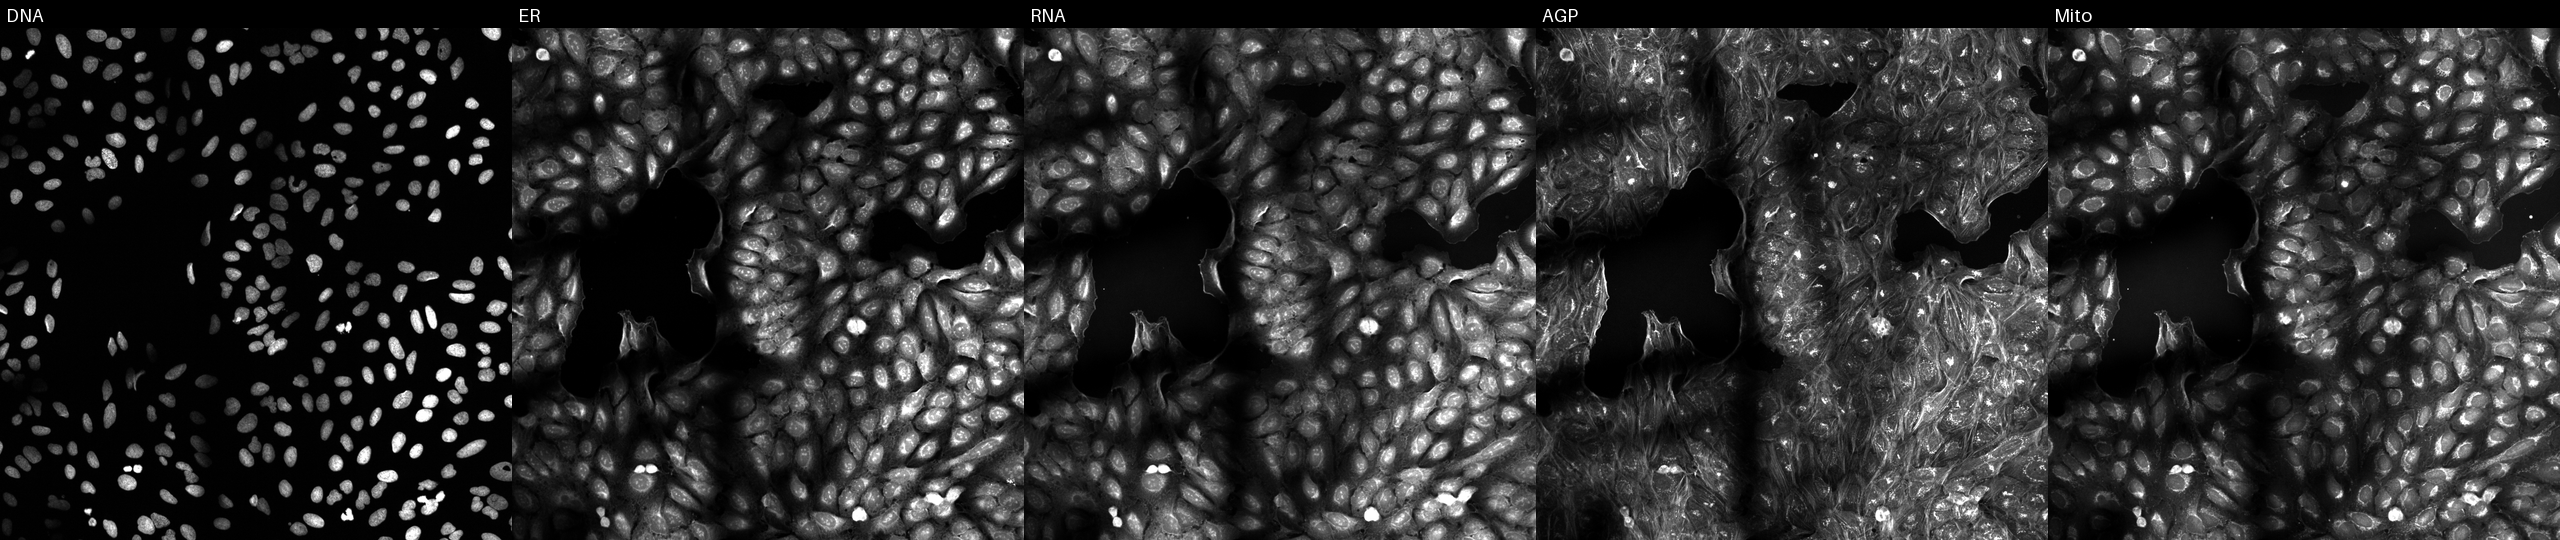
JUMP Cell Painting — COMPOUND plate. U2OS cells treated with a small-molecule compound (InChIKey USLKAKAQMIVHFJ-UHFFFAOYSA-N). Channels (left→right): DNA, ER, RNA, AGP, and Mito.